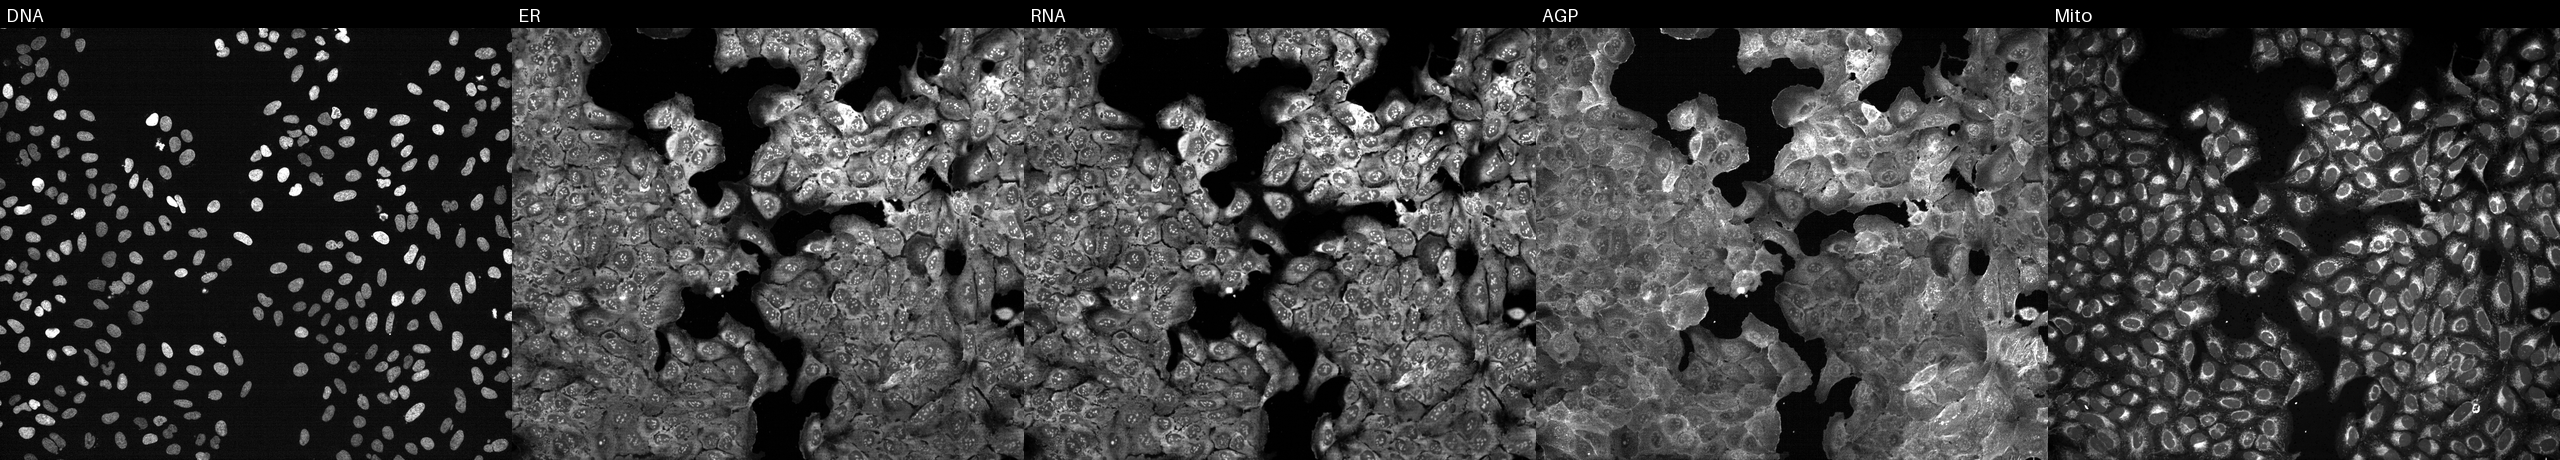
Five-channel Cell Painting image of U2OS cells following CRISPR knockout of FUT9. The five panels, left to right, show Hoechst 33342, concanavalin A, SYTO 14, phalloidin and WGA, MitoTracker. Source 13, plate CP-CC9-R2-02, well A11.